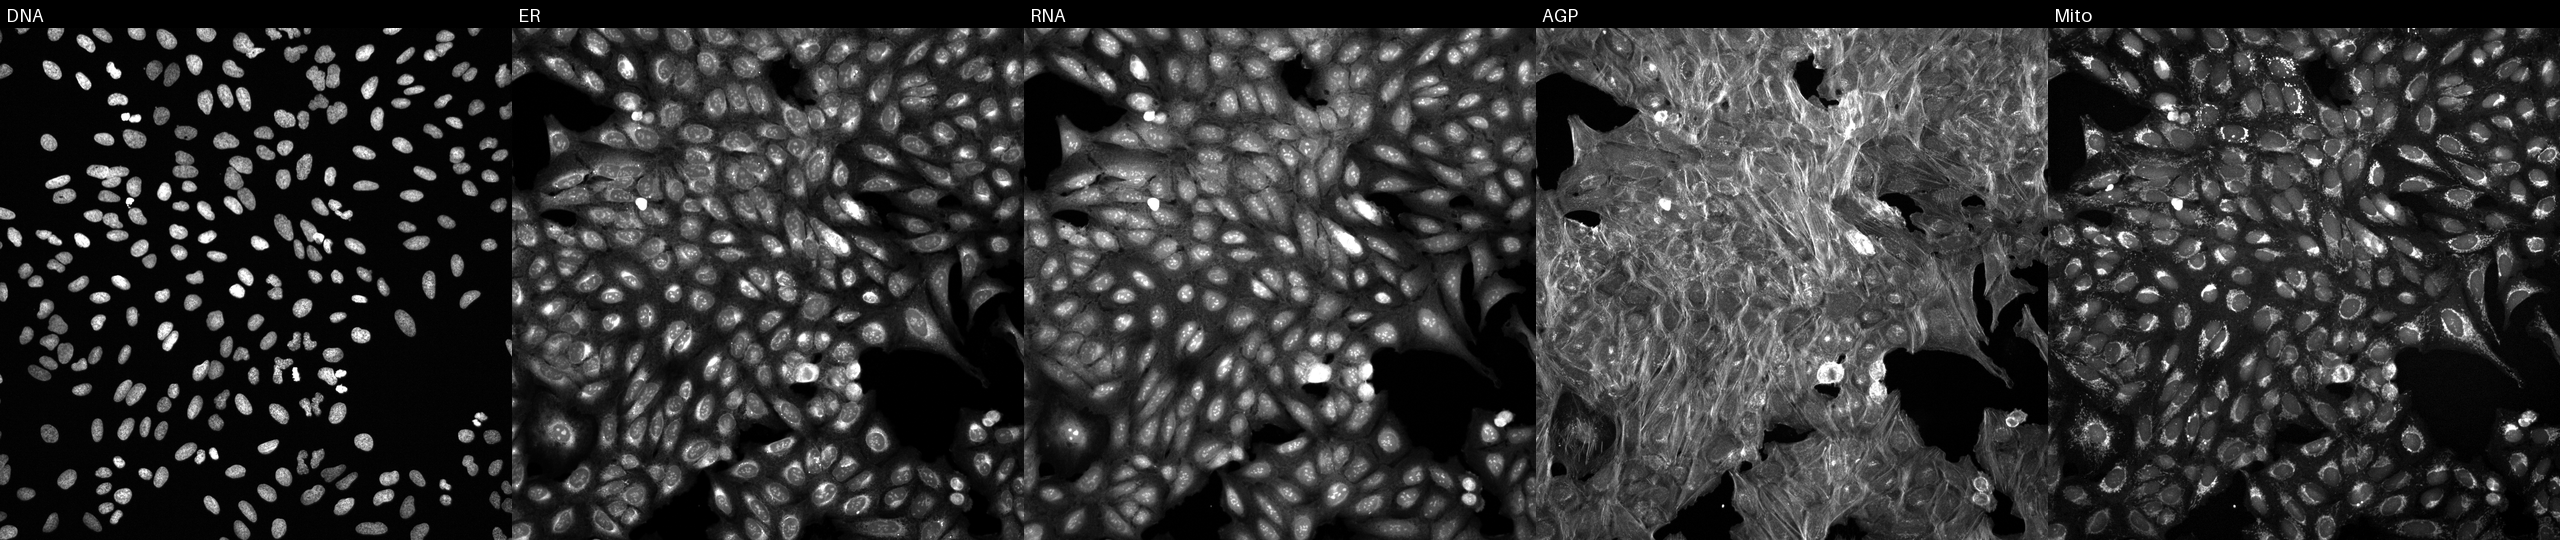
This image strip shows the five Cell Painting channels for a single field of U2OS cells treated with a small-molecule compound (InChIKey VGBGFWCZQMTHLQ-UHFFFAOYSA-N) [SMILES: Cc1ccccc1-c1nc2[nH]c(=O)cc(NC(=O)c3cccc([N+](=O)[O-])c3)n2n1] (JUMP id JCP2022_093730). Channels (left→right): DNA (nuclei); ER (endoplasmic reticulum); RNA (nucleoli and cytoplasmic RNA); AGP (actin cytoskeleton, Golgi, and plasma membrane); Mito (mitochondria). Source 6, plate 110000293082, well N11.